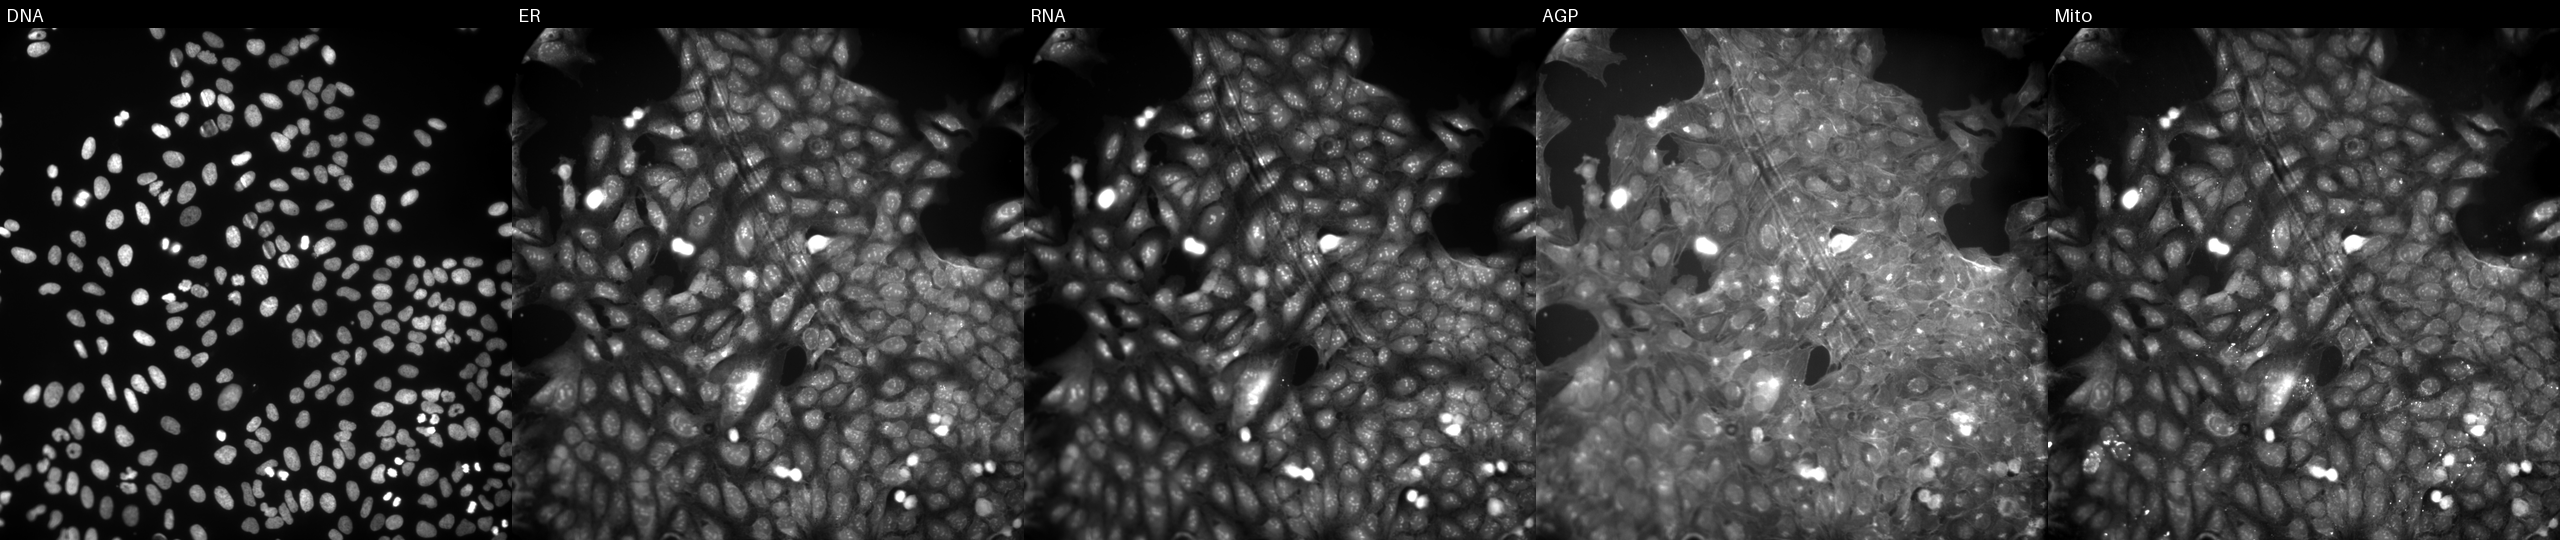
This image strip shows the five Cell Painting channels for a single field of U2OS cells exposed to DMSO alone as a negative control (JUMP id JCP2022_033924). From left to right: Hoechst 33342, concanavalin A, SYTO 14, phalloidin and WGA, MitoTracker. Source 9, plate GR00003381, well AF02.